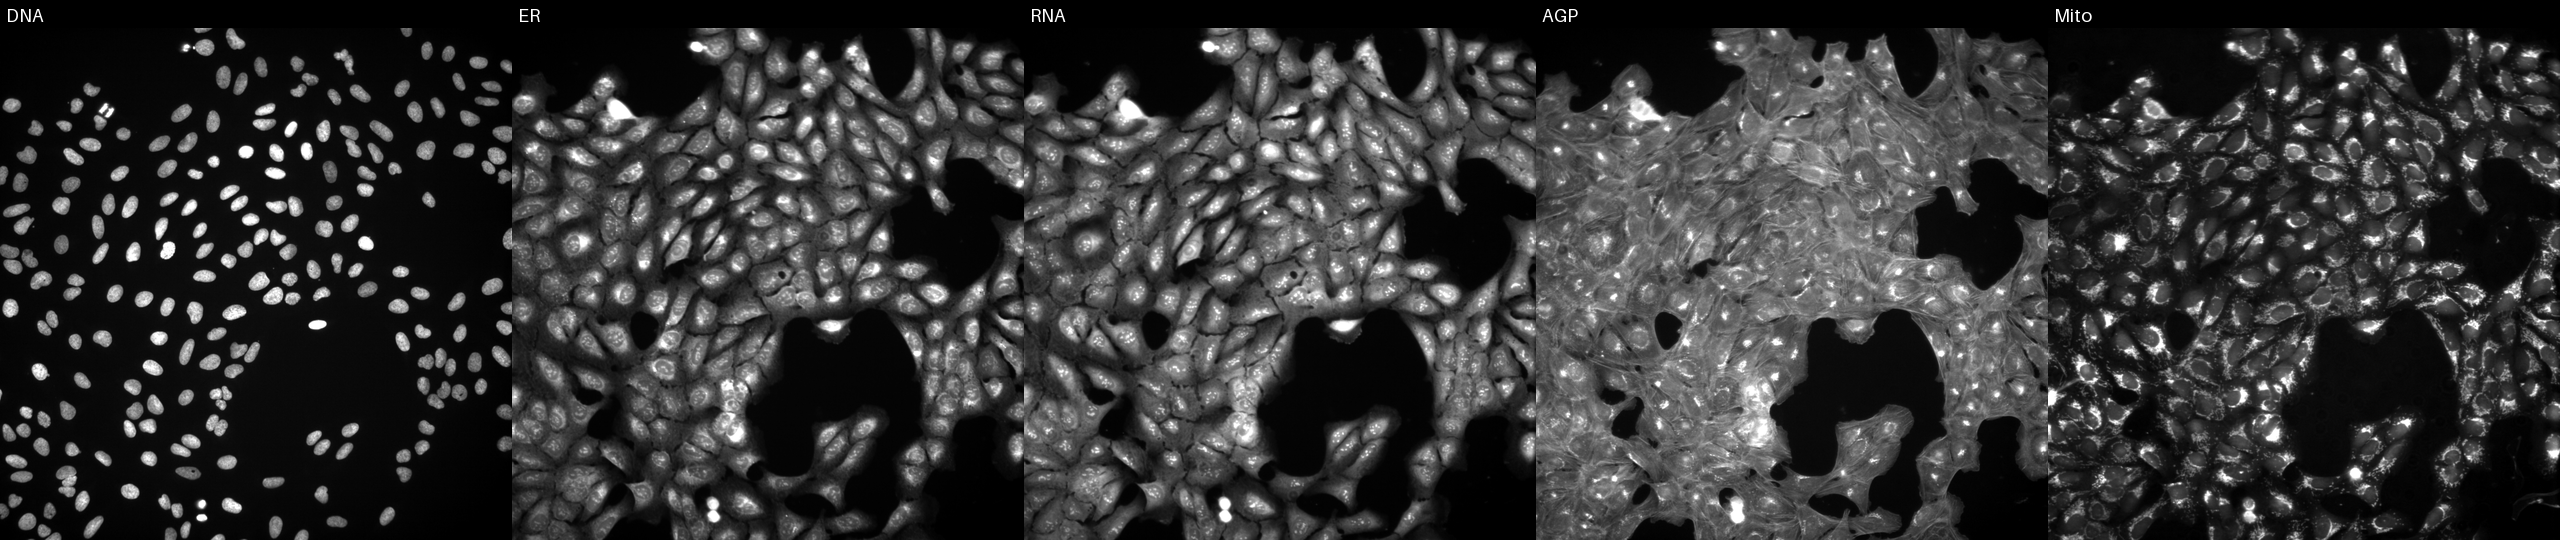
JUMP Cell Painting — COMPOUND plate. U2OS cells perturbed with a small-molecule compound. The five panels, left to right, show Hoechst 33342, concanavalin A, SYTO 14, phalloidin and WGA, MitoTracker.